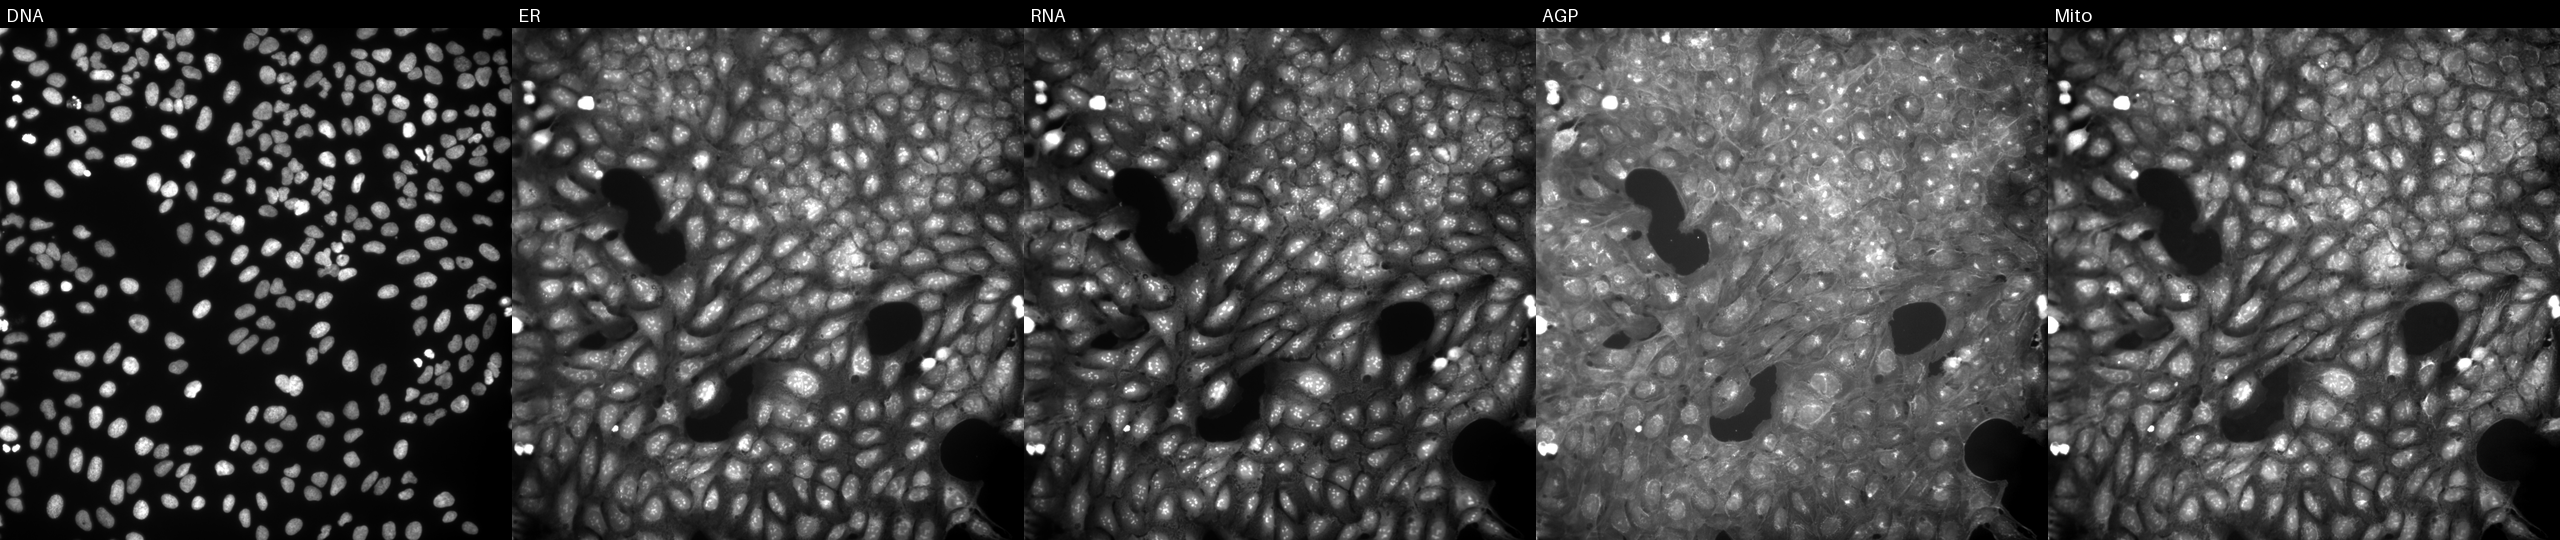
Five-channel Cell Painting image of U2OS cells treated with a small-molecule compound (InChIKey STXMGCVPFMVMQV-UHFFFAOYSA-N) (JUMP id JCP2022_085612). From left to right: Hoechst 33342, concanavalin A, SYTO 14, phalloidin and WGA, MitoTracker.